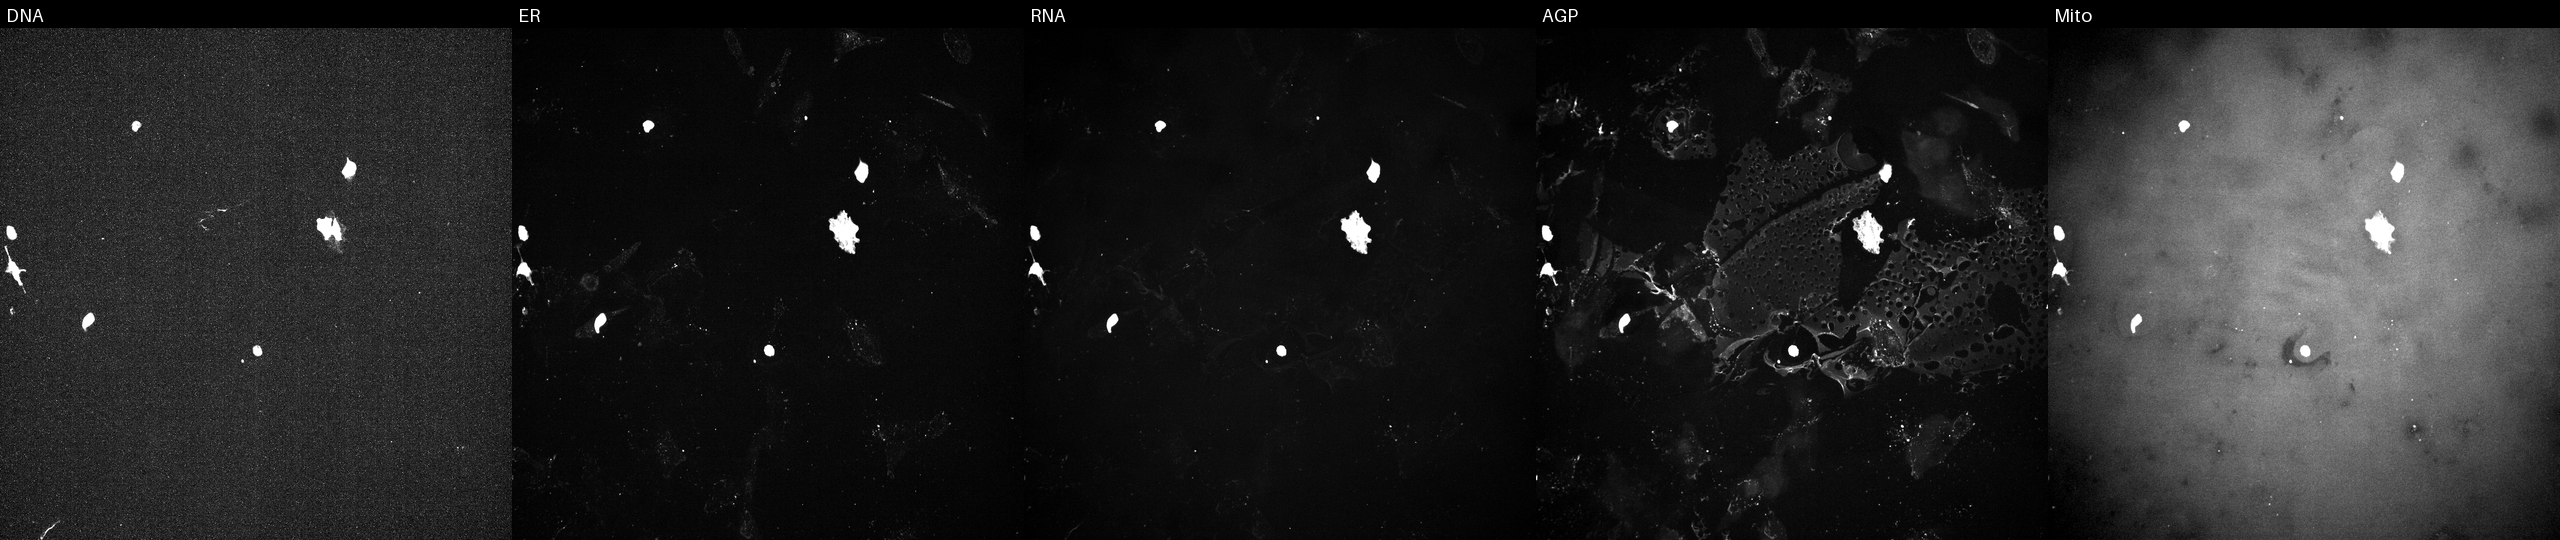
High-content fluorescence microscopy (Cell Painting). Cell line: U2OS. Perturbation: perturbed with a small-molecule compound (InChIKey SOOPLNPQGWJZHY-UHFFFAOYSA-N). The five panels, left to right, show DNA (nuclei); ER (endoplasmic reticulum); RNA (nucleoli and cytoplasmic RNA); AGP (actin cytoskeleton, Golgi, and plasma membrane); Mito (mitochondria). Source 10, plate Dest210727-153003, well L06.